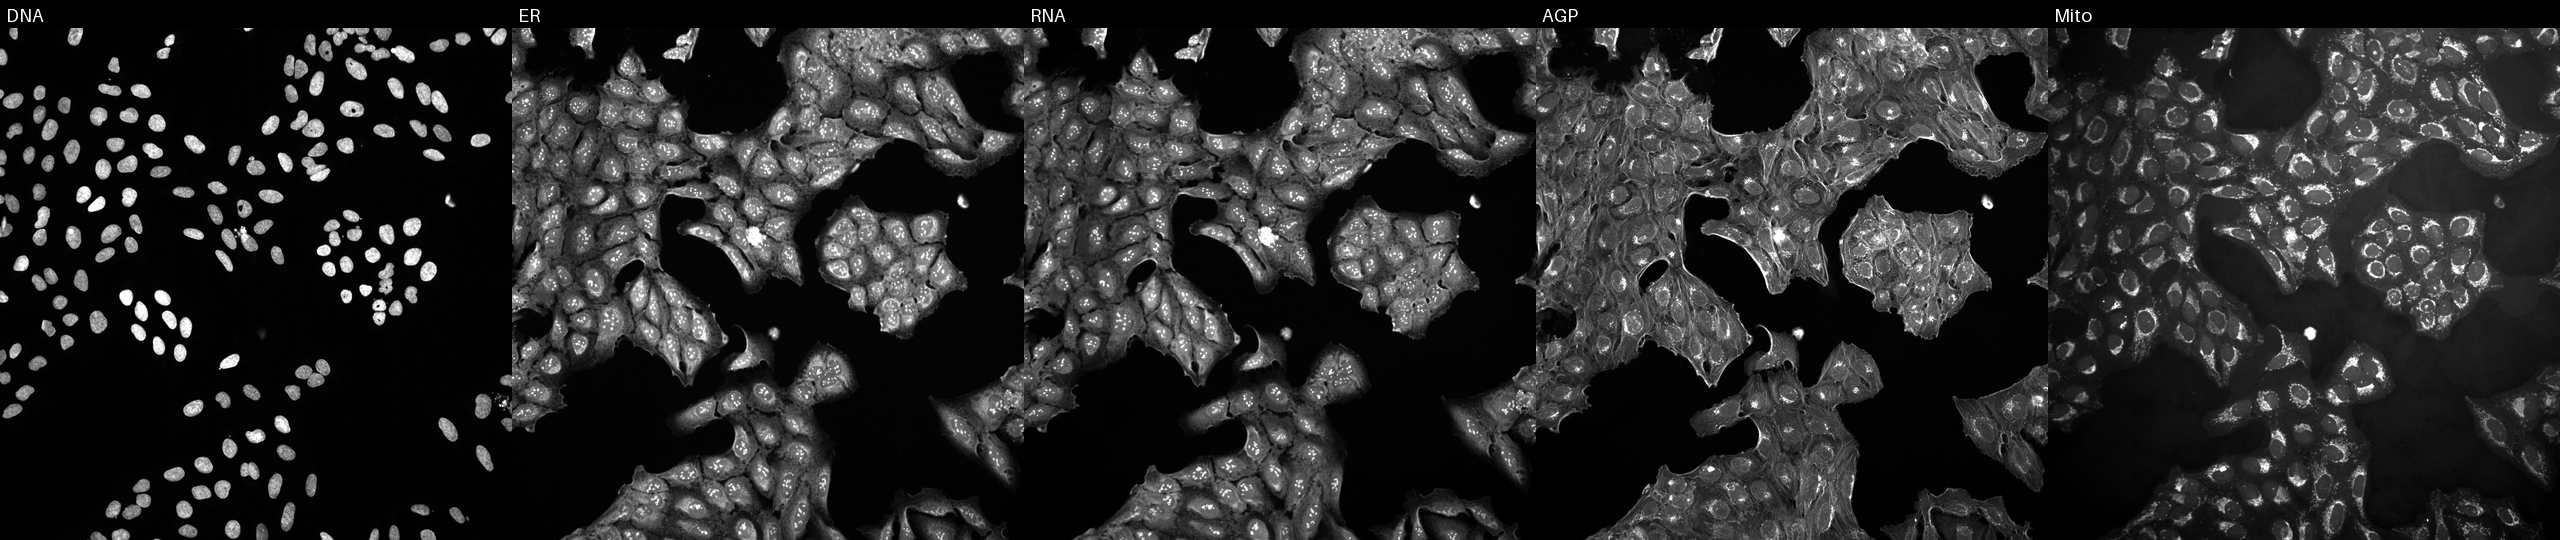
U2OS cells, Cell Painting assay, untreated (empty-well control) (JUMP id JCP2022_999999). Channels (left→right): DNA, ER, RNA, AGP, and Mito. Each panel is percentile-stretched 16-bit fluorescence. Source 10, plate Dest210531-152149, well P08.